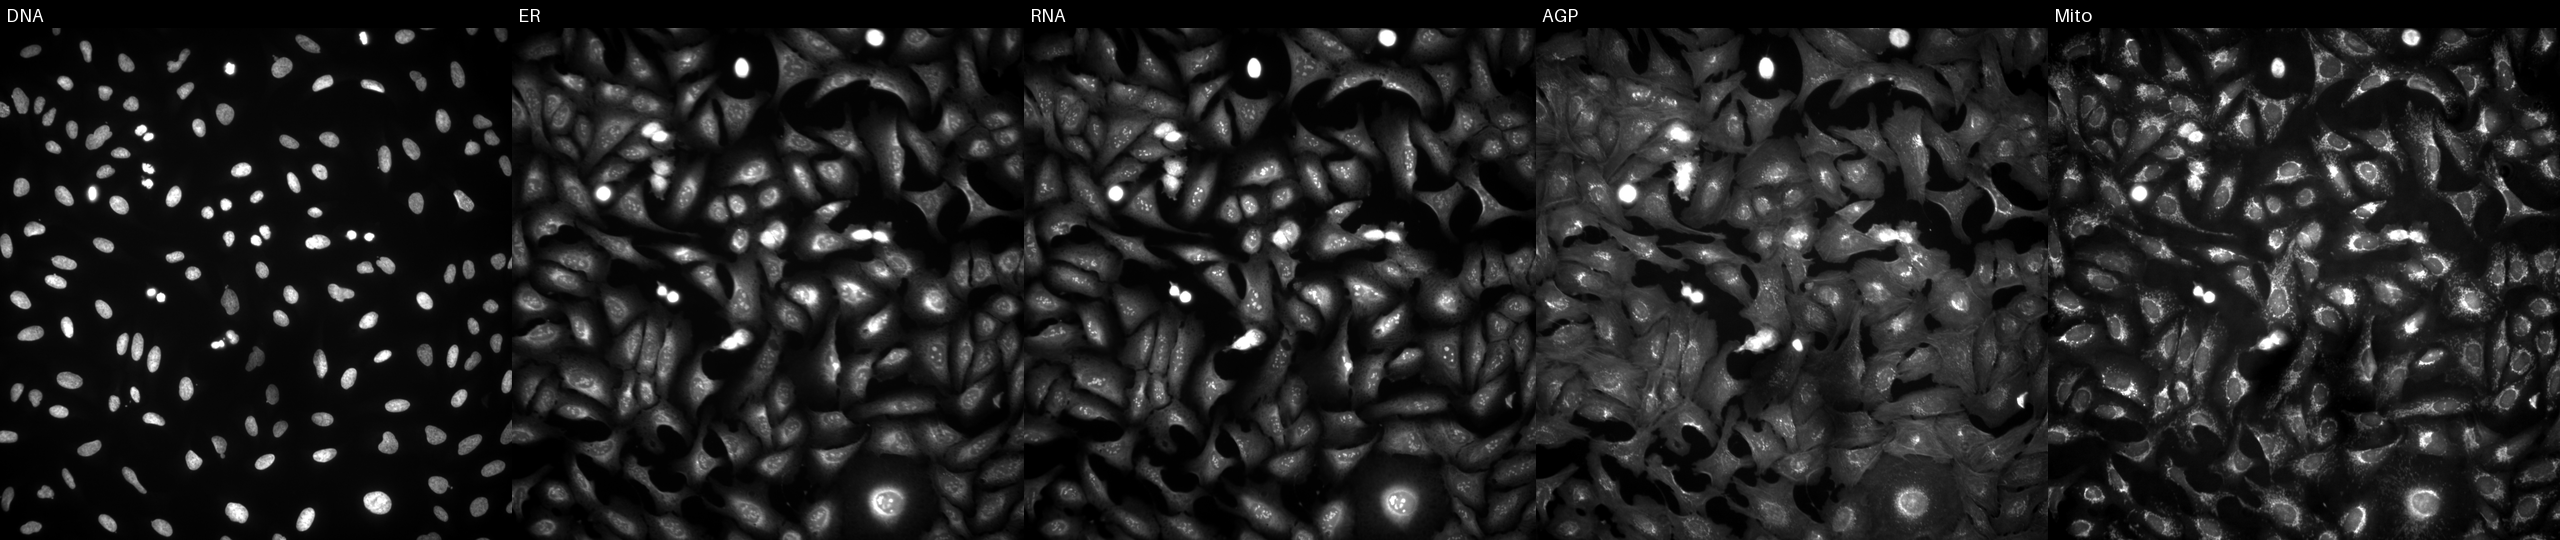
Five-channel Cell Painting image of U2OS cells transduced with an ORF construct for LHFPL3 (JUMP id JCP2022_909380). The five panels, left to right, show DNA (nuclei); ER (endoplasmic reticulum); RNA (nucleoli and cytoplasmic RNA); AGP (actin cytoskeleton, Golgi, and plasma membrane); Mito (mitochondria).